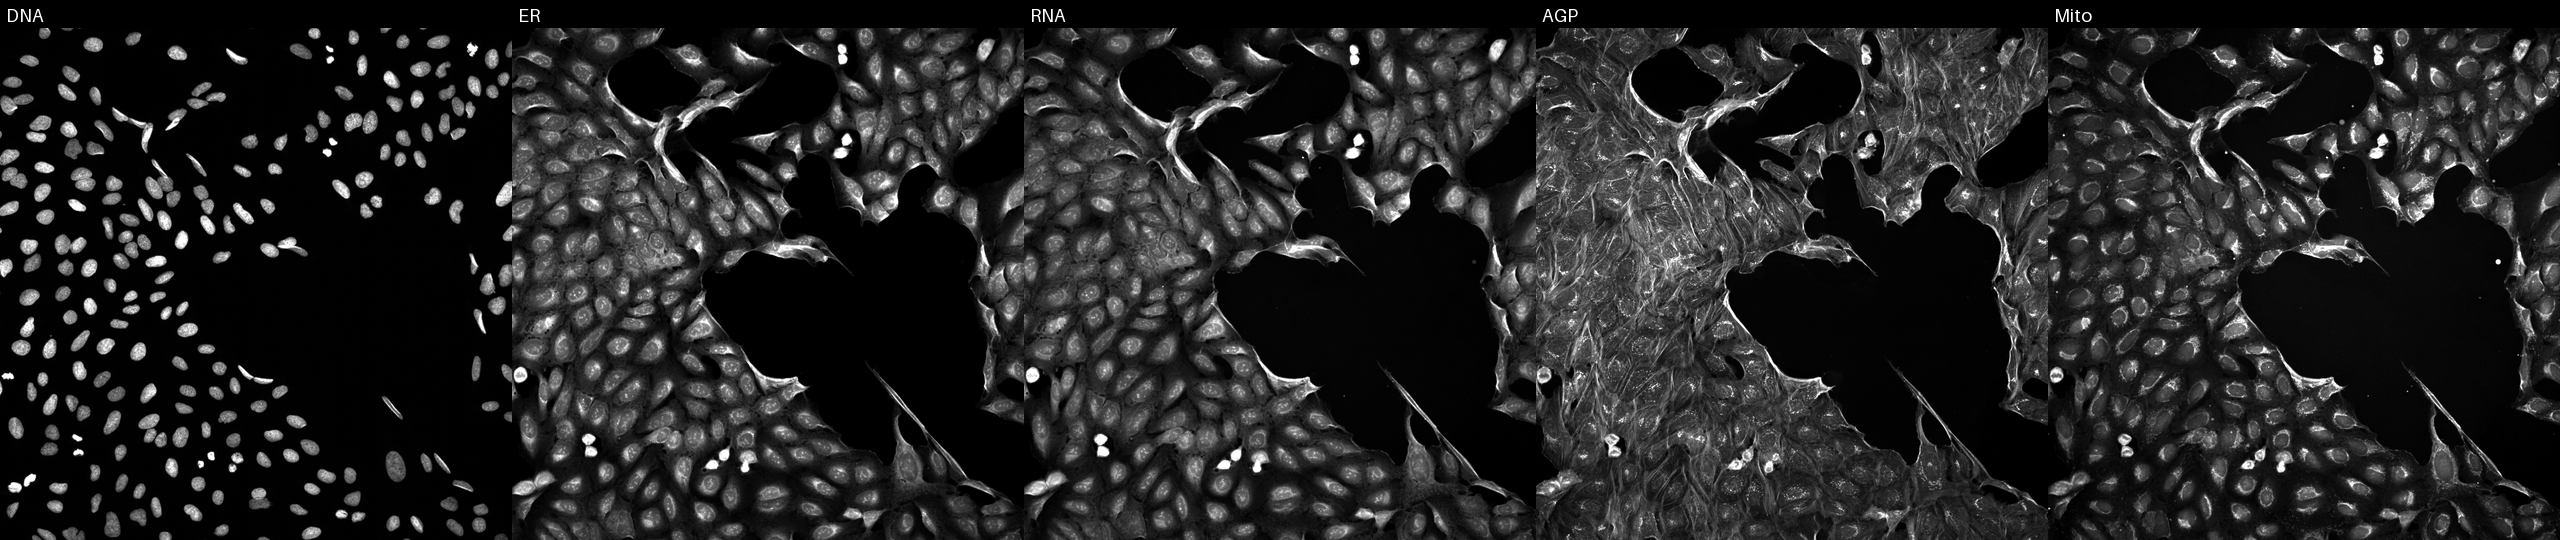
U2OS cells, Cell Painting assay, perturbed with a small-molecule compound (InChIKey GCUCIFQCGJIRNT-UHFFFAOYSA-N). From left to right: Hoechst 33342, concanavalin A, SYTO 14, phalloidin and WGA, MitoTracker. Each panel is percentile-stretched 16-bit fluorescence.